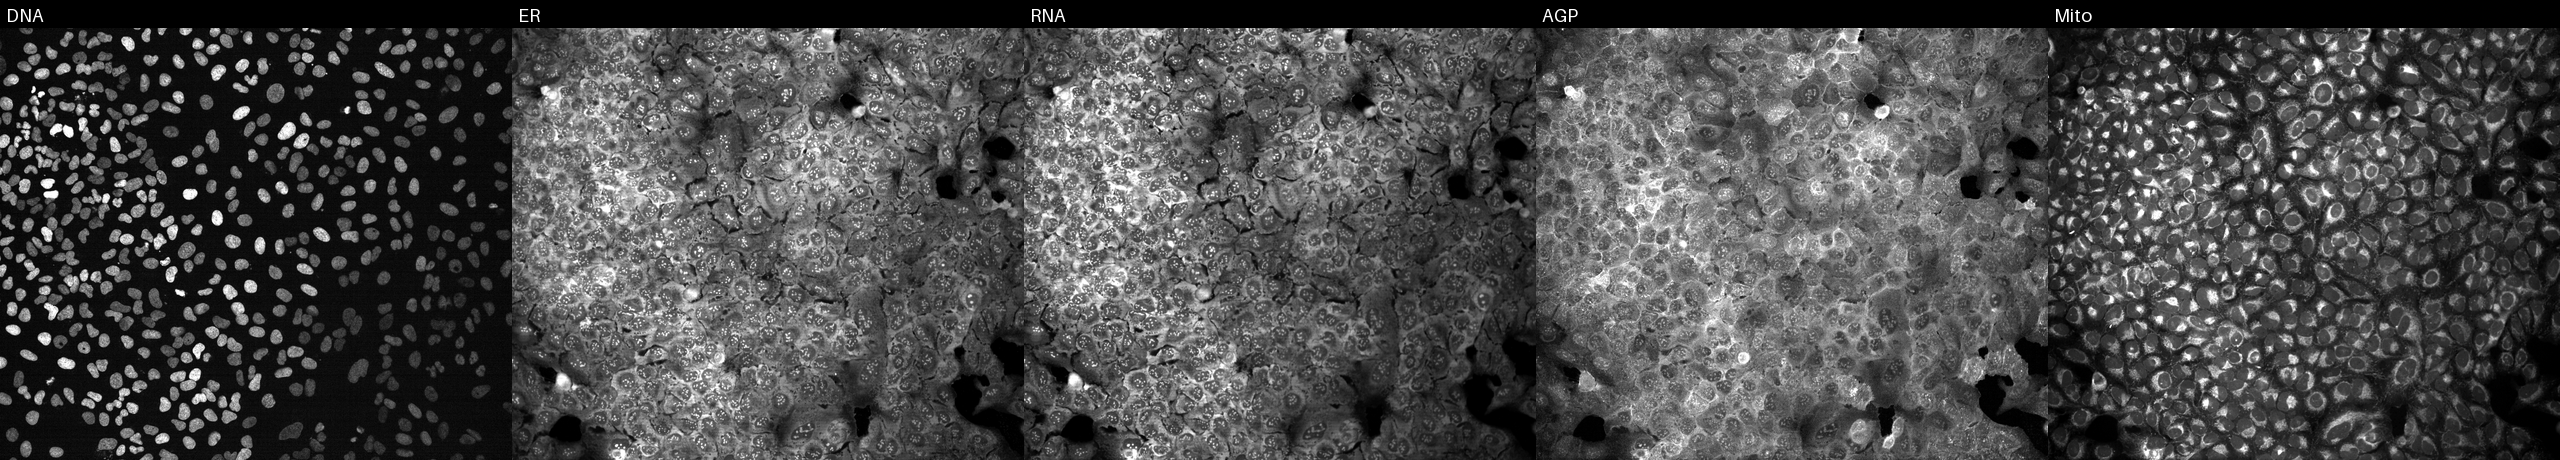
Five-channel Cell Painting image of U2OS cells following CRISPR knockout of PICK1. Panels show, left to right, Hoechst 33342, concanavalin A, SYTO 14, phalloidin and WGA, MitoTracker.